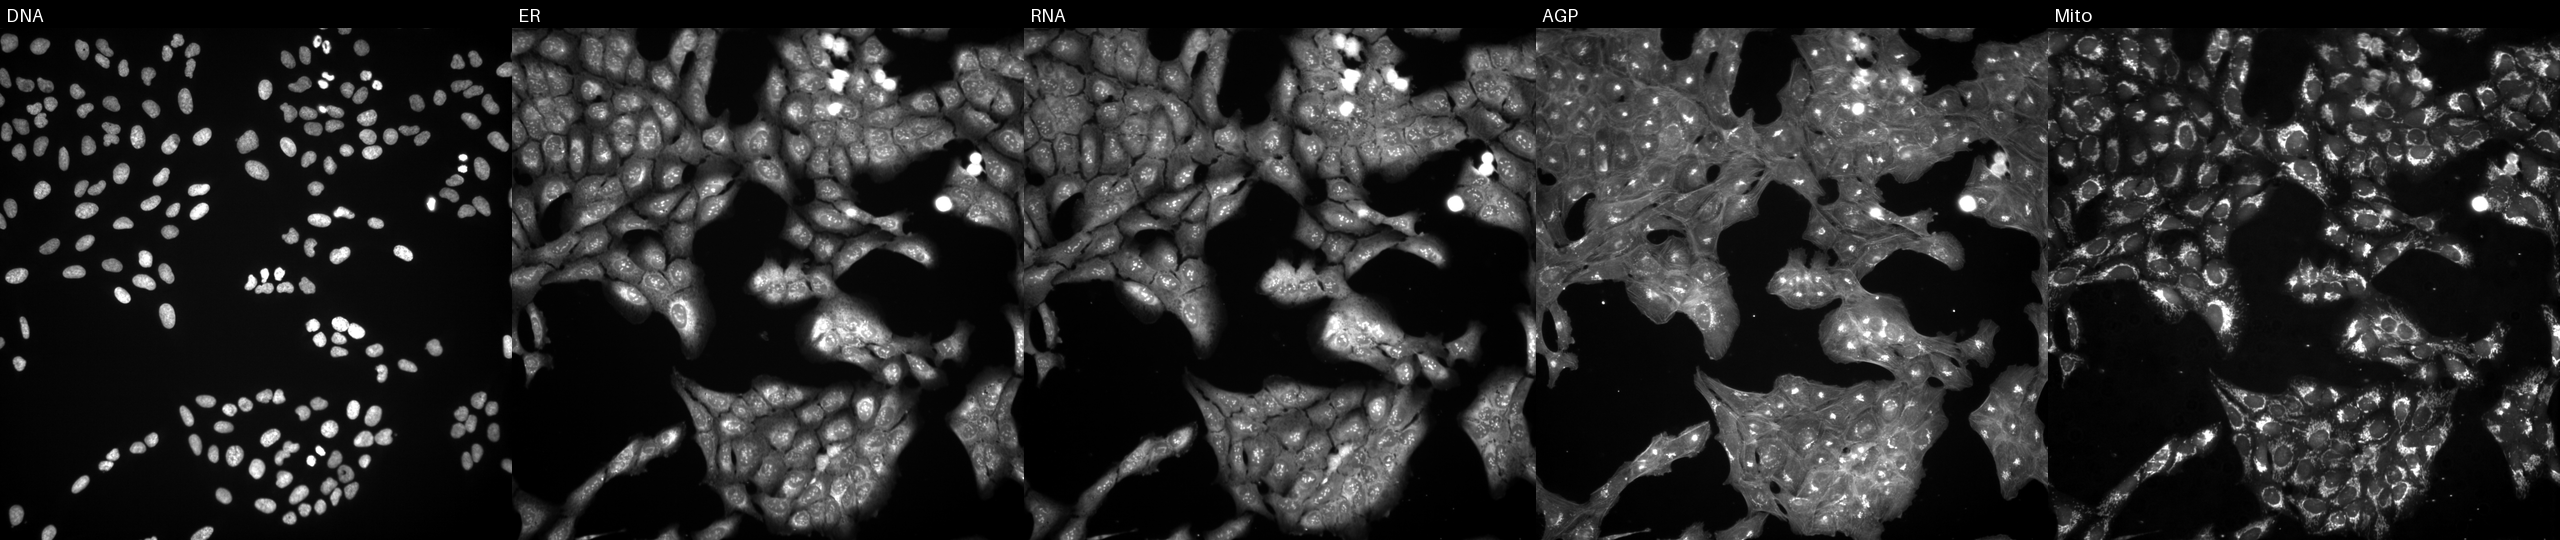
This image strip shows the five Cell Painting channels for a single field of U2OS cells treated with DMSO vehicle only (negative control). The five panels, left to right, show DNA, ER, RNA, AGP, and Mito. Source 3, plate JCPQC052, well E08.